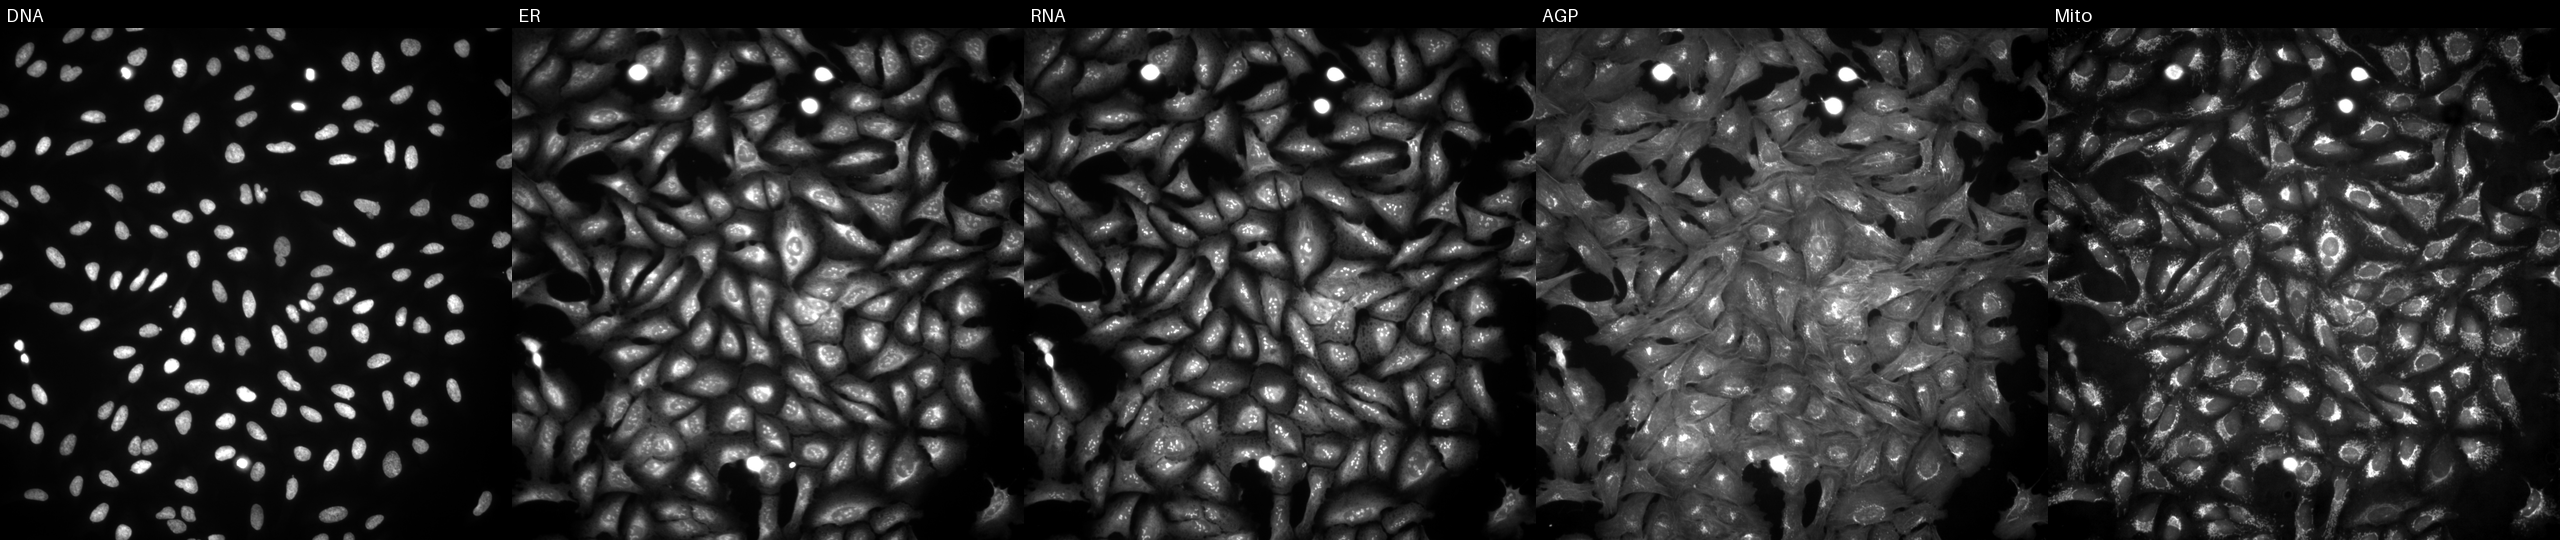
High-content fluorescence microscopy (Cell Painting). Cell line: U2OS. Perturbation: with URM1 overexpressed (ORF). Panels show, left to right, DNA, ER, RNA, AGP, and Mito.